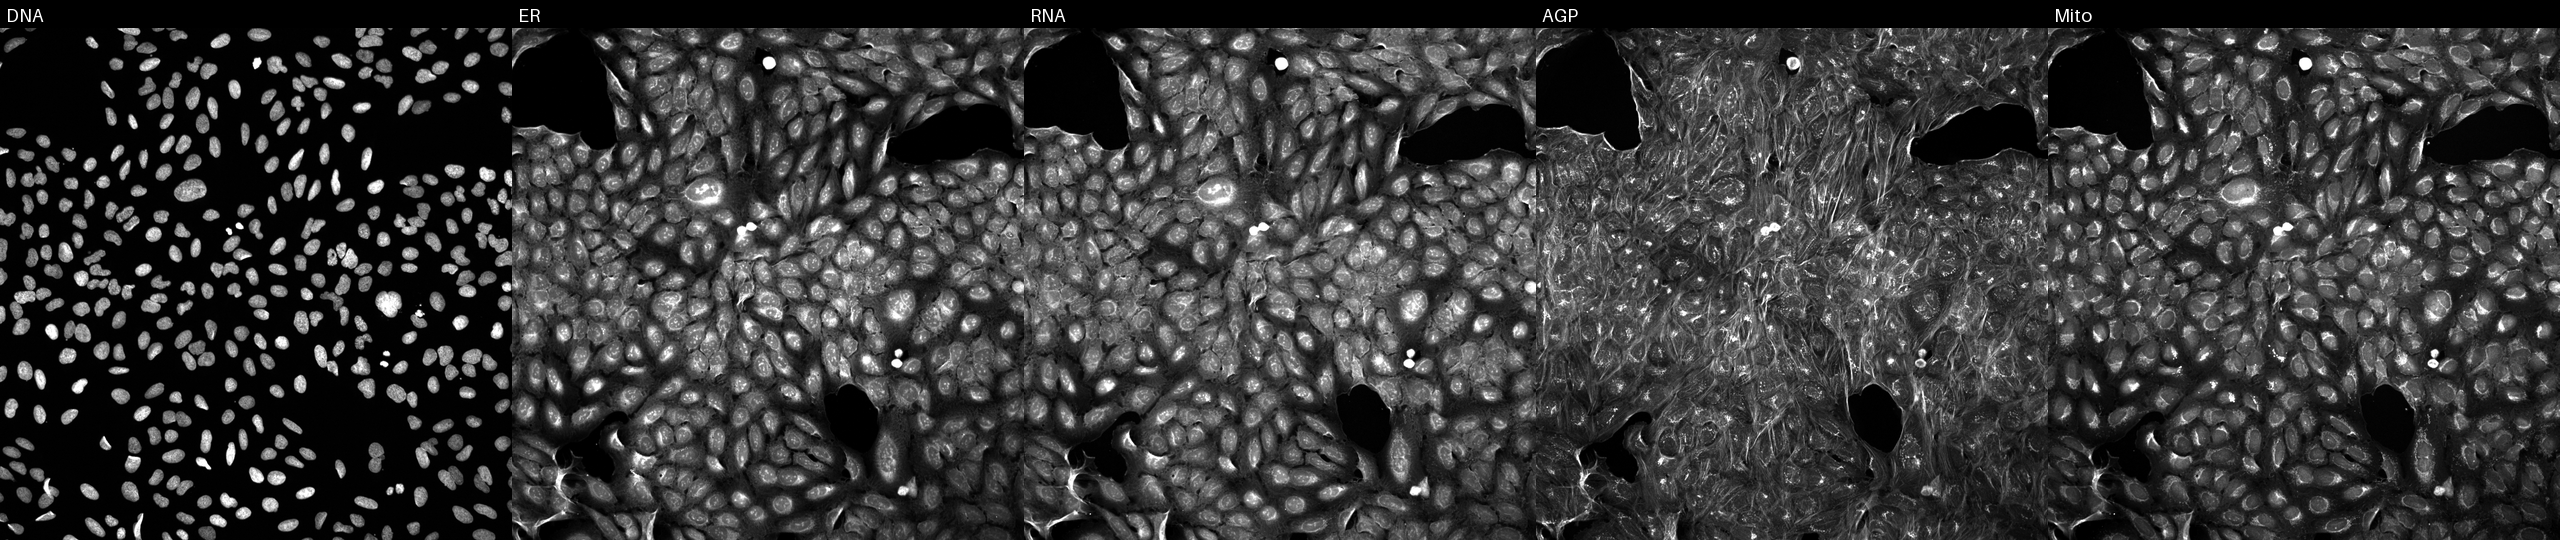
This image strip shows the five Cell Painting channels for a single field of U2OS cells exposed to a small-molecule compound (InChIKey JOIXGICIJXKZSE-UHFFFAOYSA-N) (JUMP id JCP2022_041090). Panels show, left to right, DNA, ER, RNA, AGP, and Mito. Source 5, plate APTJUM106, well M20.